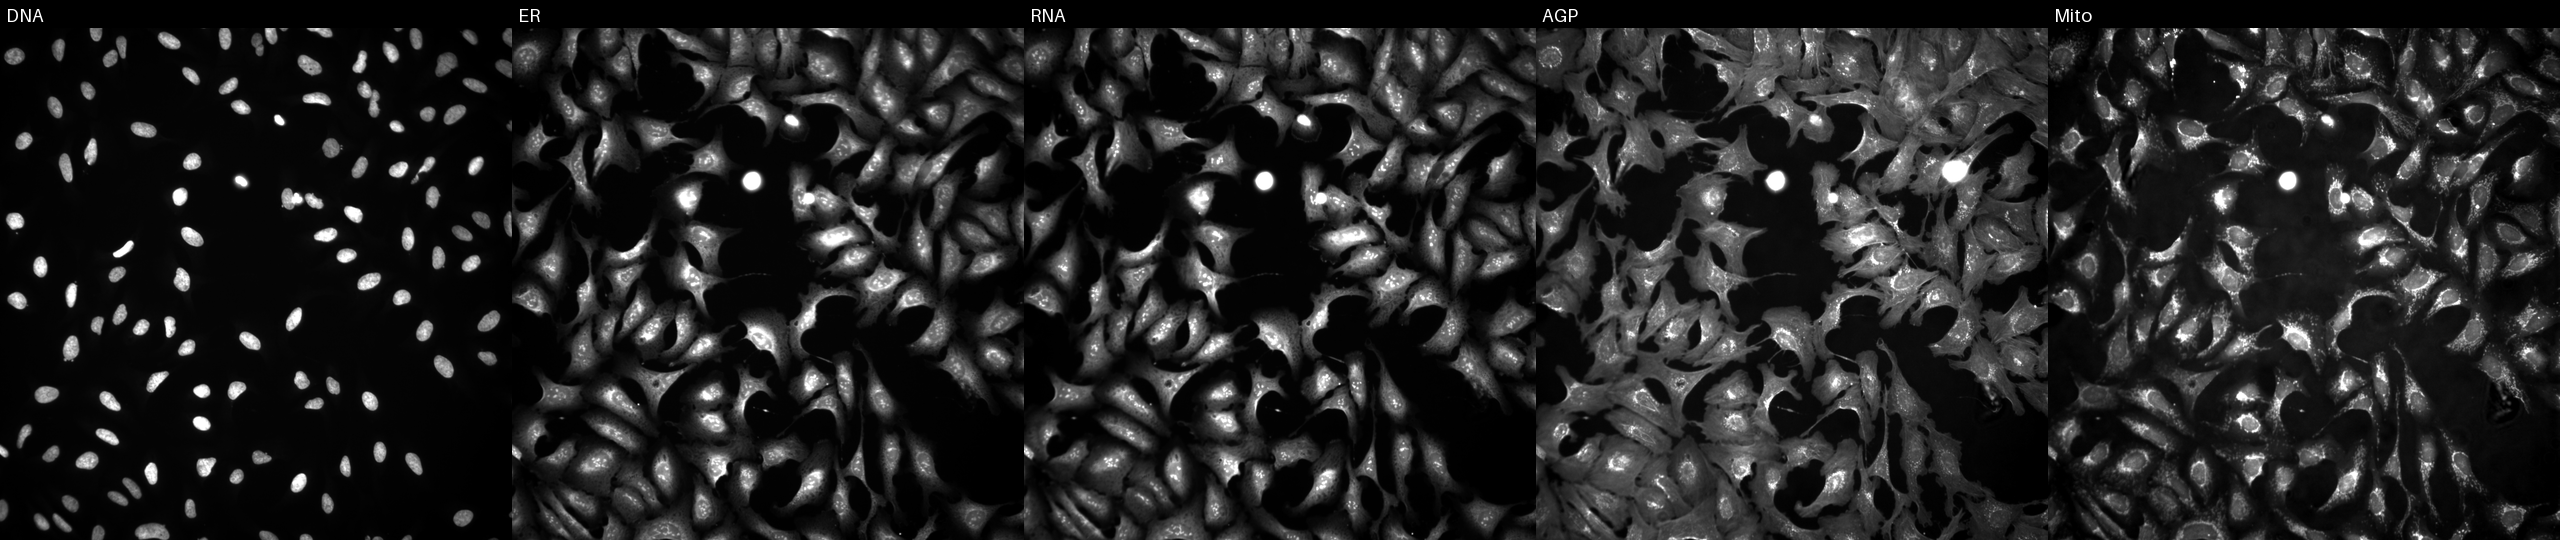
U2OS cells, Cell Painting assay, with EPHB1 overexpressed (ORF). Channels (left→right): DNA (nuclei); ER (endoplasmic reticulum); RNA (nucleoli and cytoplasmic RNA); AGP (actin cytoskeleton, Golgi, and plasma membrane); Mito (mitochondria). Each panel is percentile-stretched 16-bit fluorescence.